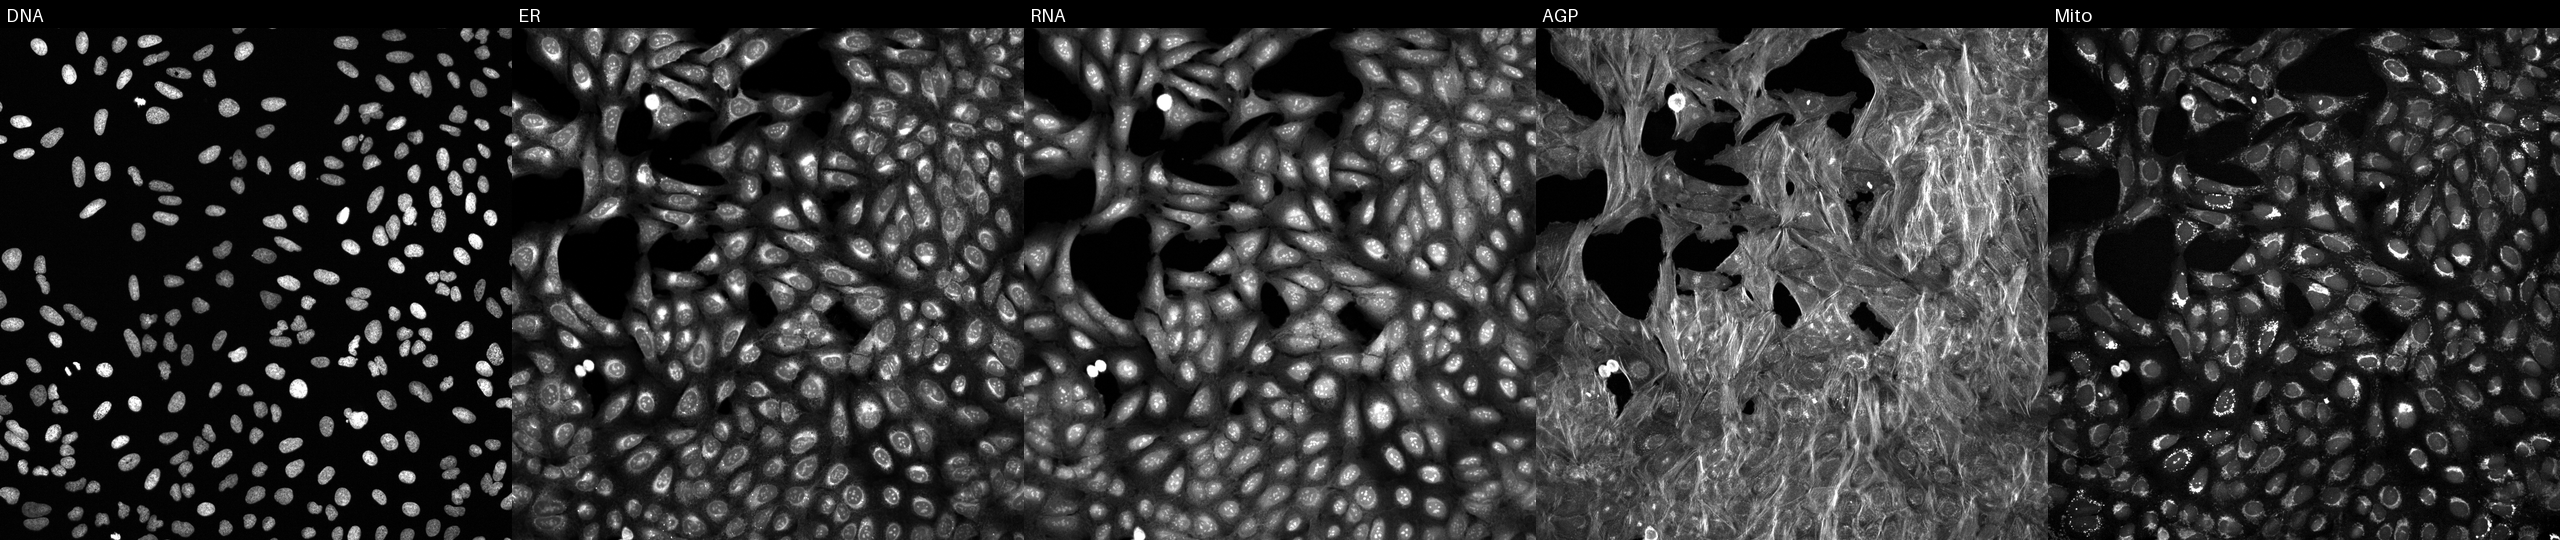
This image strip shows the five Cell Painting channels for a single field of U2OS cells perturbed with a small-molecule compound (JUMP id JCP2022_035162). Panels show, left to right, DNA, ER, RNA, AGP, and Mito. Source 6, plate 110000293082, well C07.